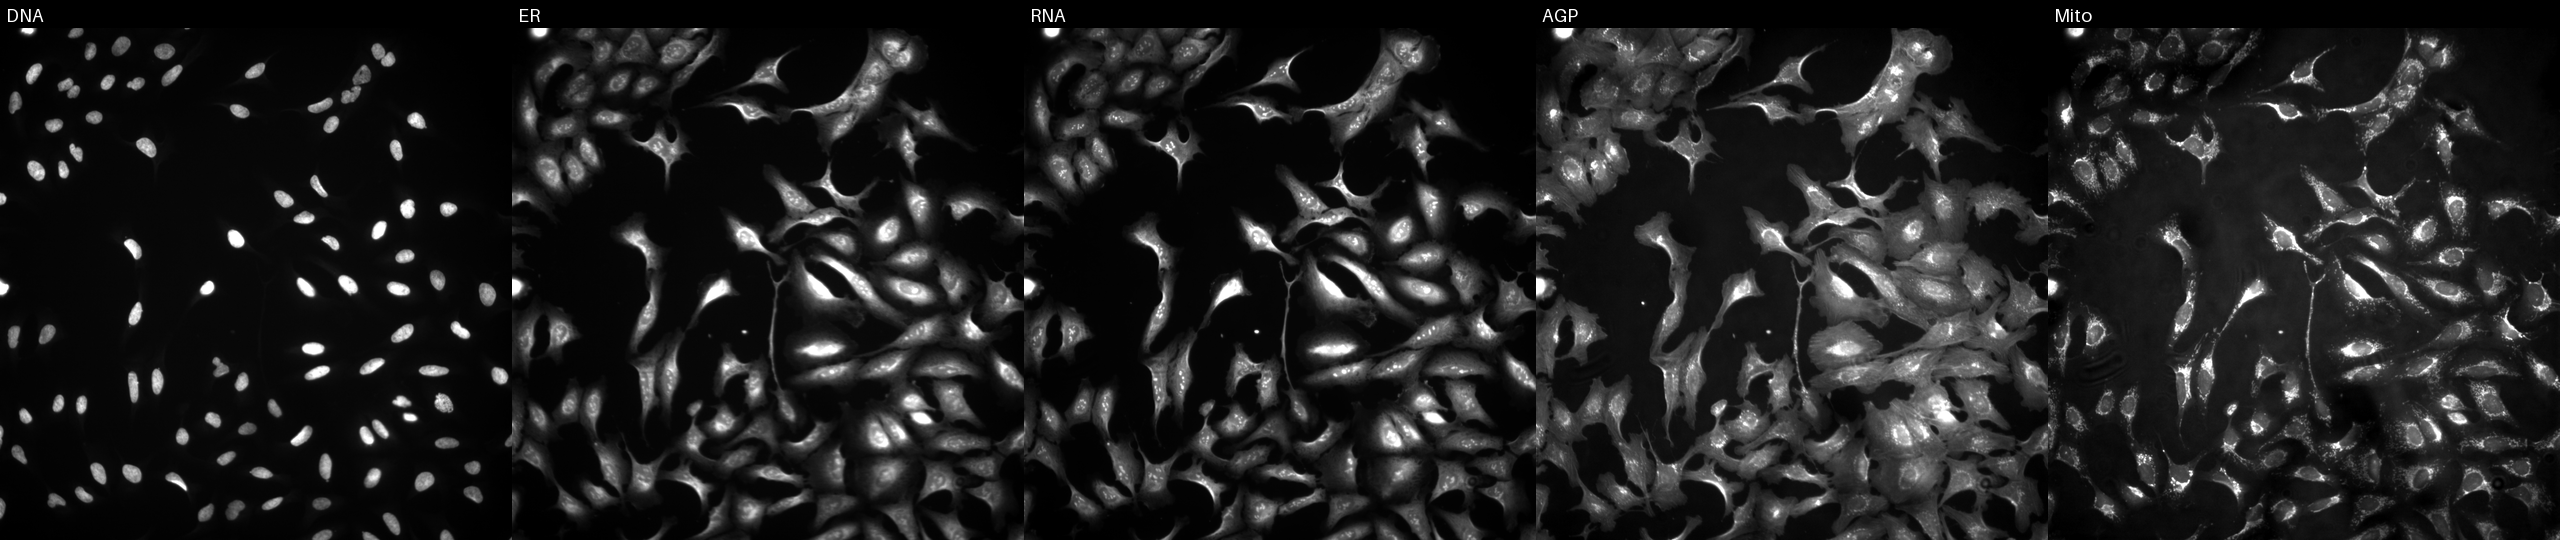
U2OS cells, Cell Painting assay, expressing BFP (ORF negative control). The five panels, left to right, show DNA (nuclei); ER (endoplasmic reticulum); RNA (nucleoli and cytoplasmic RNA); AGP (actin cytoskeleton, Golgi, and plasma membrane); Mito (mitochondria). Each panel is percentile-stretched 16-bit fluorescence. Source 4, plate BR00121543, well A03.